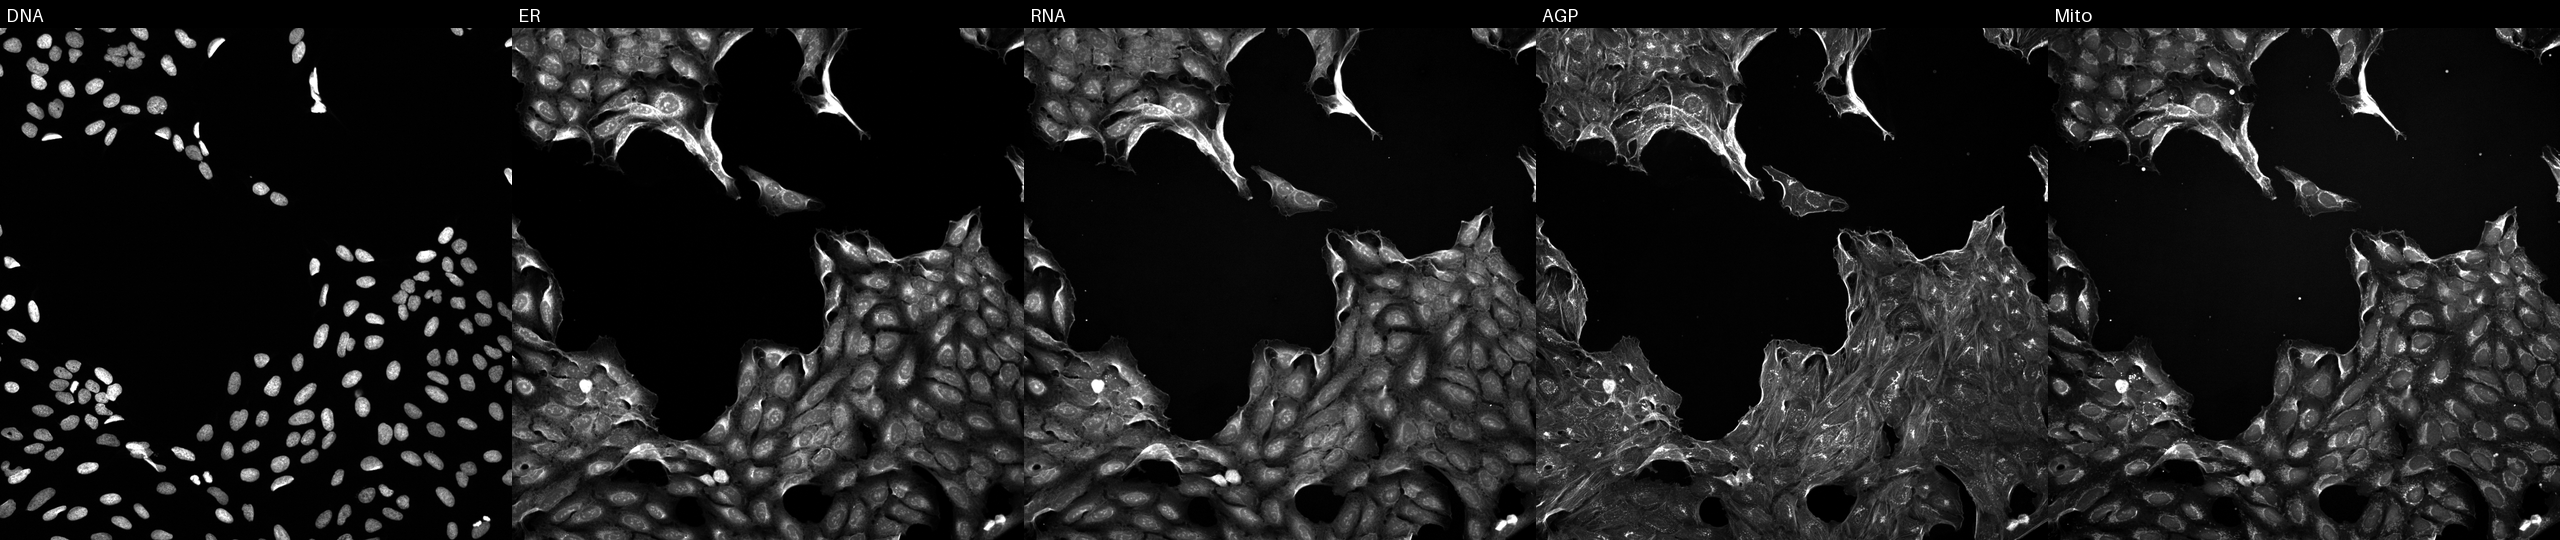
High-content fluorescence microscopy (Cell Painting). Cell line: U2OS. Perturbation: treated with dexamethasone (positive-control compound) (JUMP id JCP2022_025848). The five panels, left to right, show DNA (nuclei); ER (endoplasmic reticulum); RNA (nucleoli and cytoplasmic RNA); AGP (actin cytoskeleton, Golgi, and plasma membrane); Mito (mitochondria).